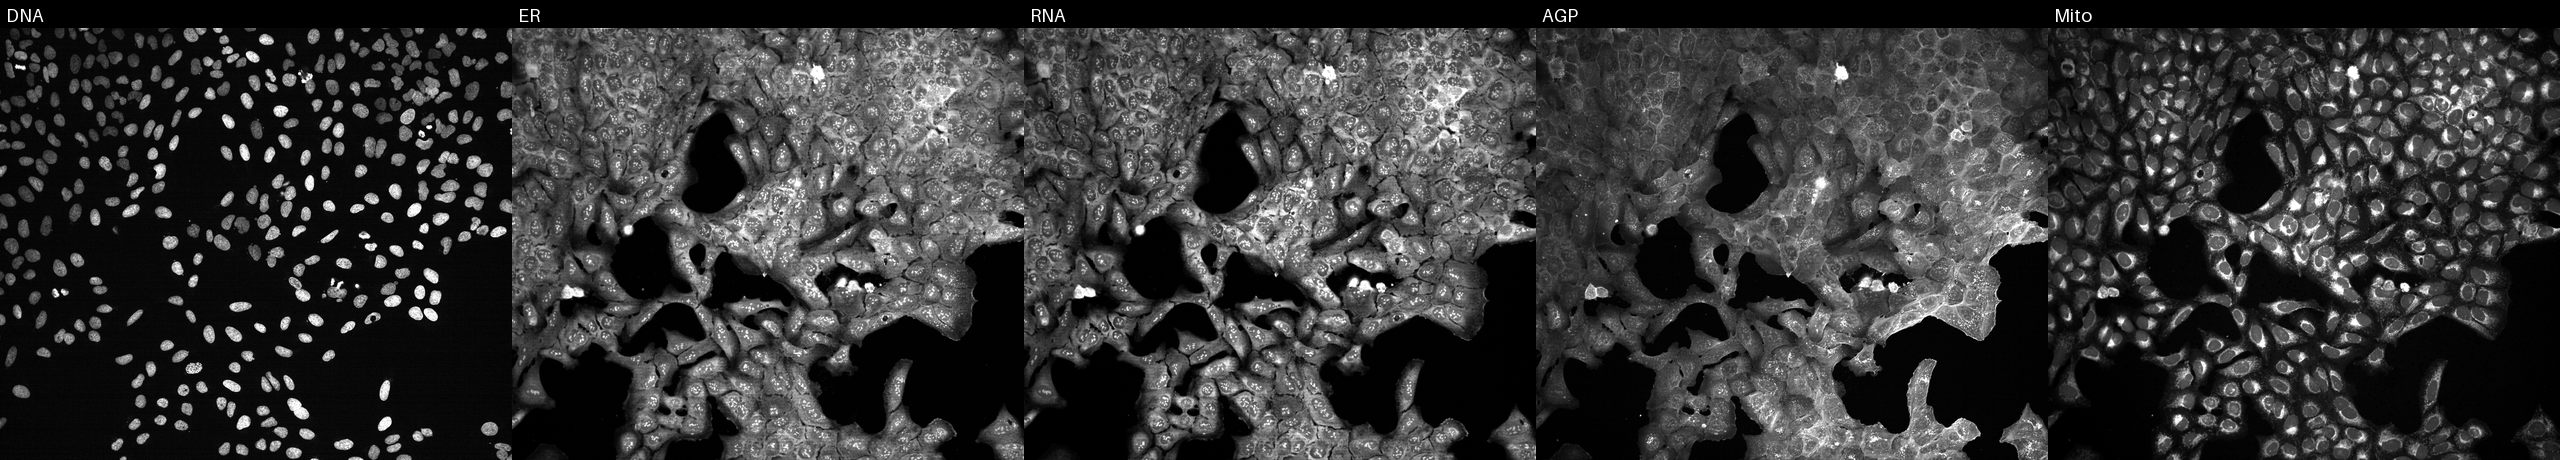
Five-channel Cell Painting image of U2OS cells following CRISPR knockout of PLSCR1 (JUMP id JCP2022_805282). Channels (left→right): DNA, ER, RNA, AGP, and Mito.